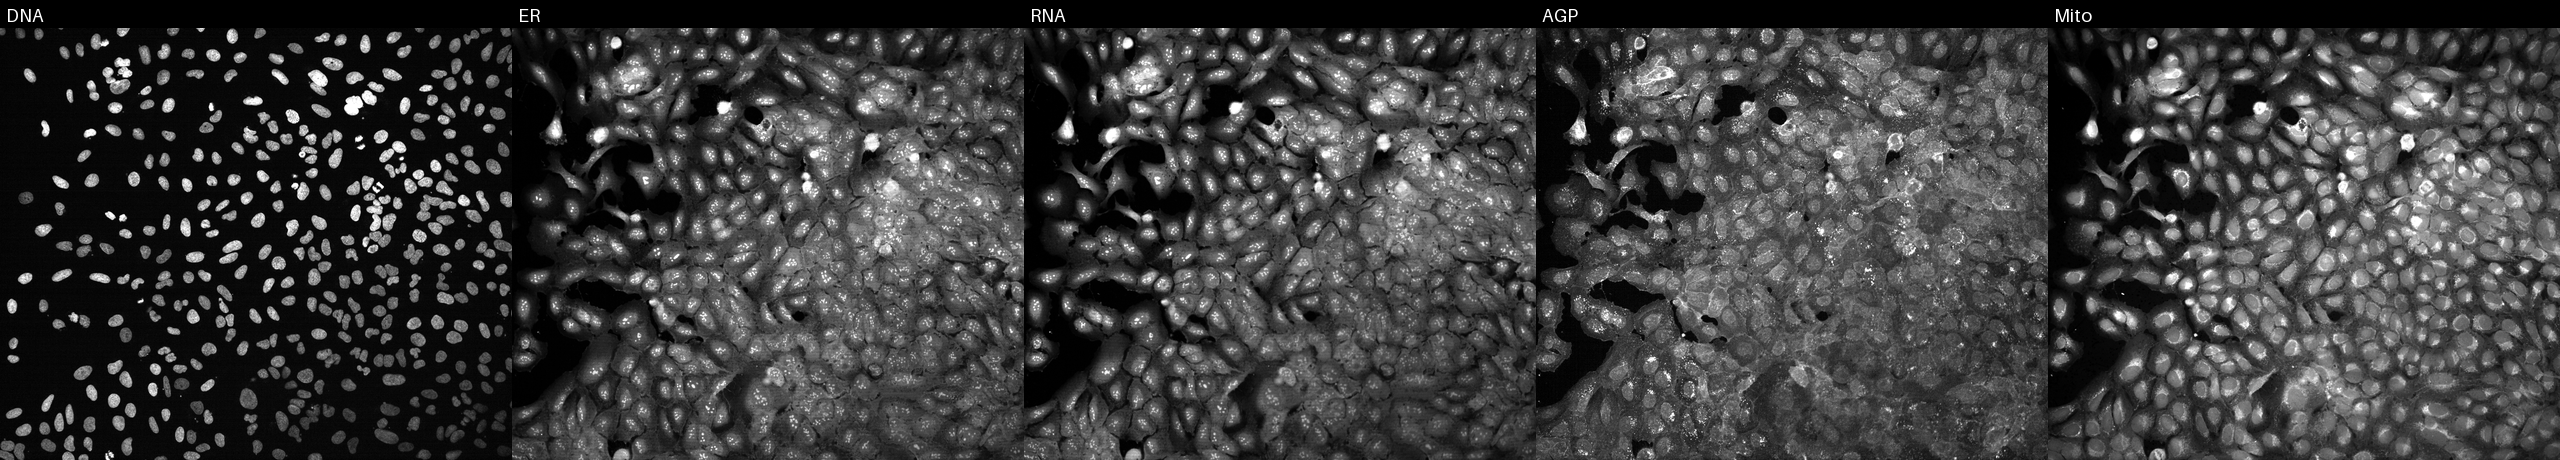
JUMP Cell Painting — CRISPR plate. U2OS cells CRISPR-edited to disrupt DDX3Y (JUMP id JCP2022_801737). The five panels, left to right, show DNA, ER, RNA, AGP, and Mito.